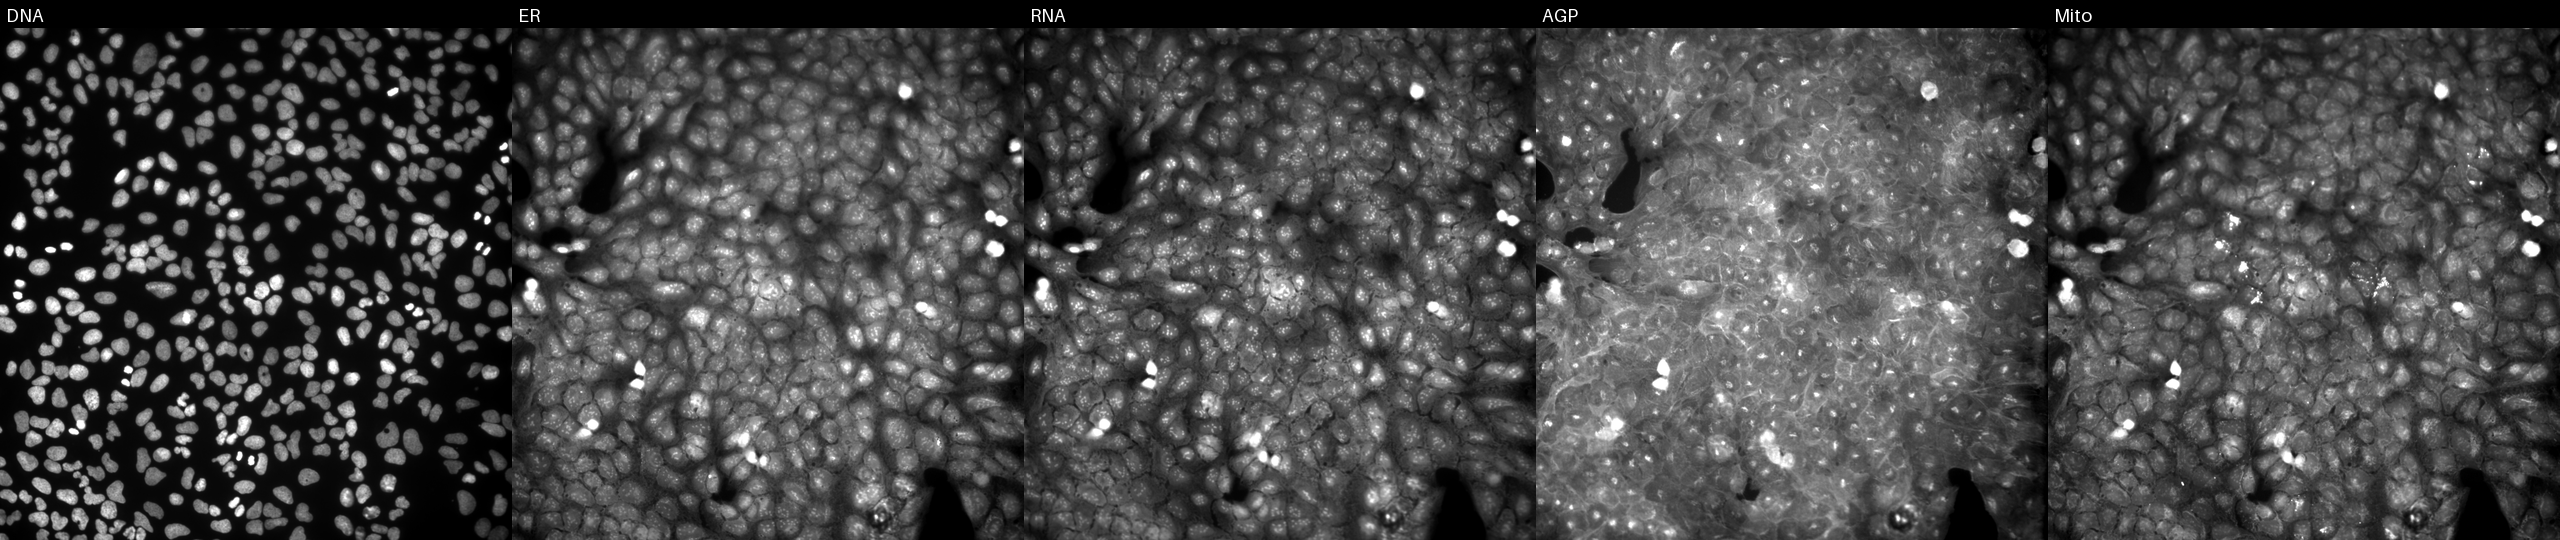
High-content fluorescence microscopy (Cell Painting). Cell line: U2OS. Perturbation: exposed to a small-molecule compound (InChIKey ZDAXBGSTCIHOHL-UHFFFAOYSA-N). From left to right: DNA, ER, RNA, AGP, and Mito. Source 9, plate GR00003382, well W31.